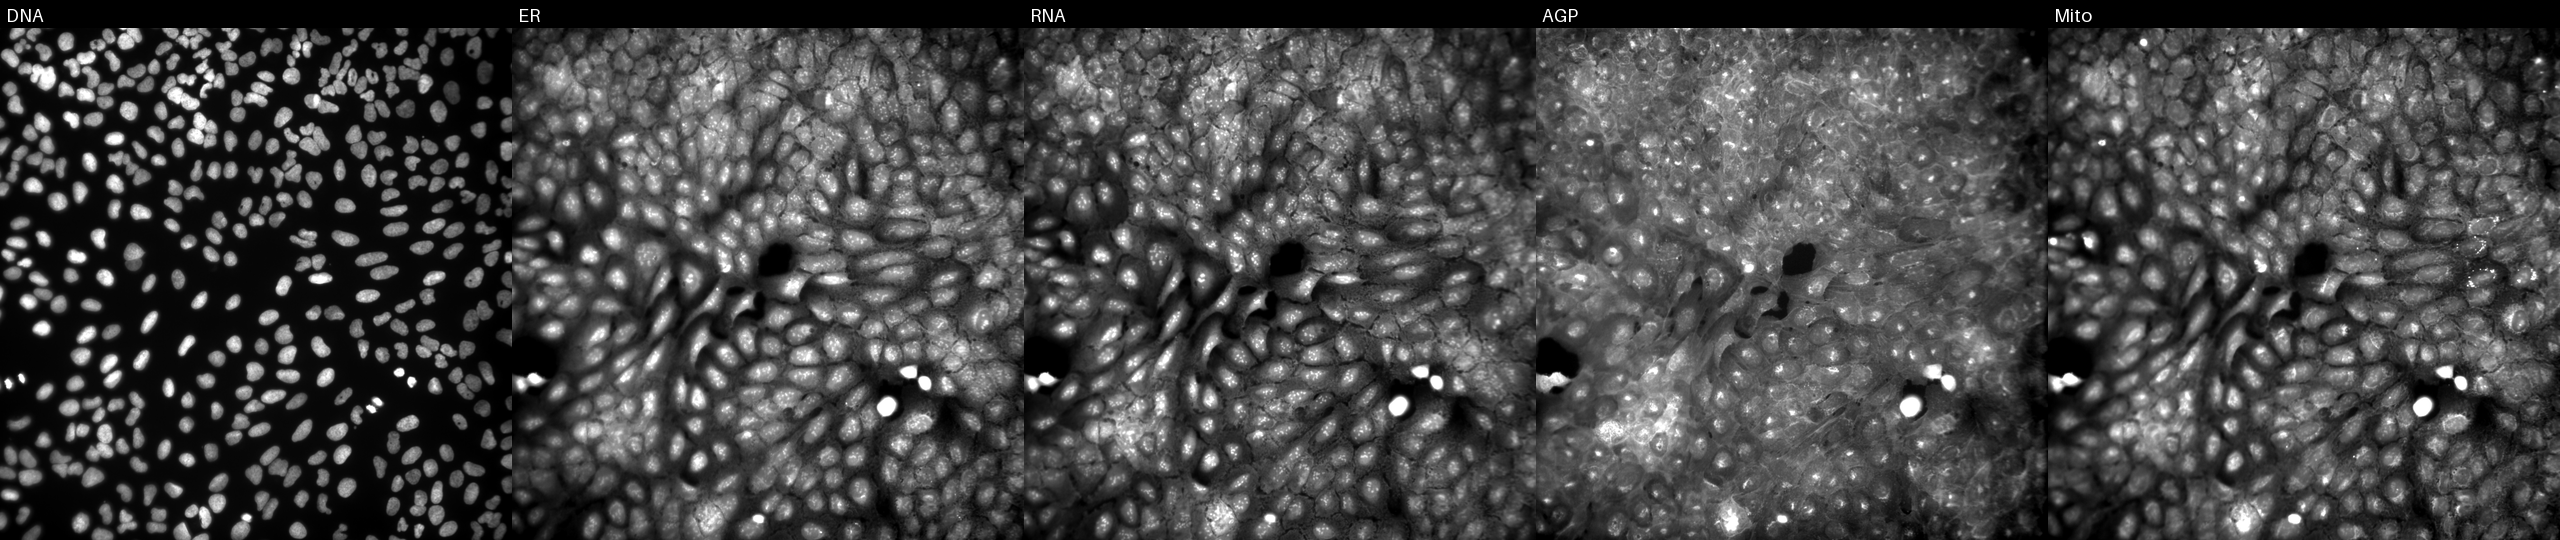
This image strip shows the five Cell Painting channels for a single field of U2OS cells exposed to DMSO alone as a negative control. Channels (left→right): DNA (nuclei); ER (endoplasmic reticulum); RNA (nucleoli and cytoplasmic RNA); AGP (actin cytoskeleton, Golgi, and plasma membrane); Mito (mitochondria).